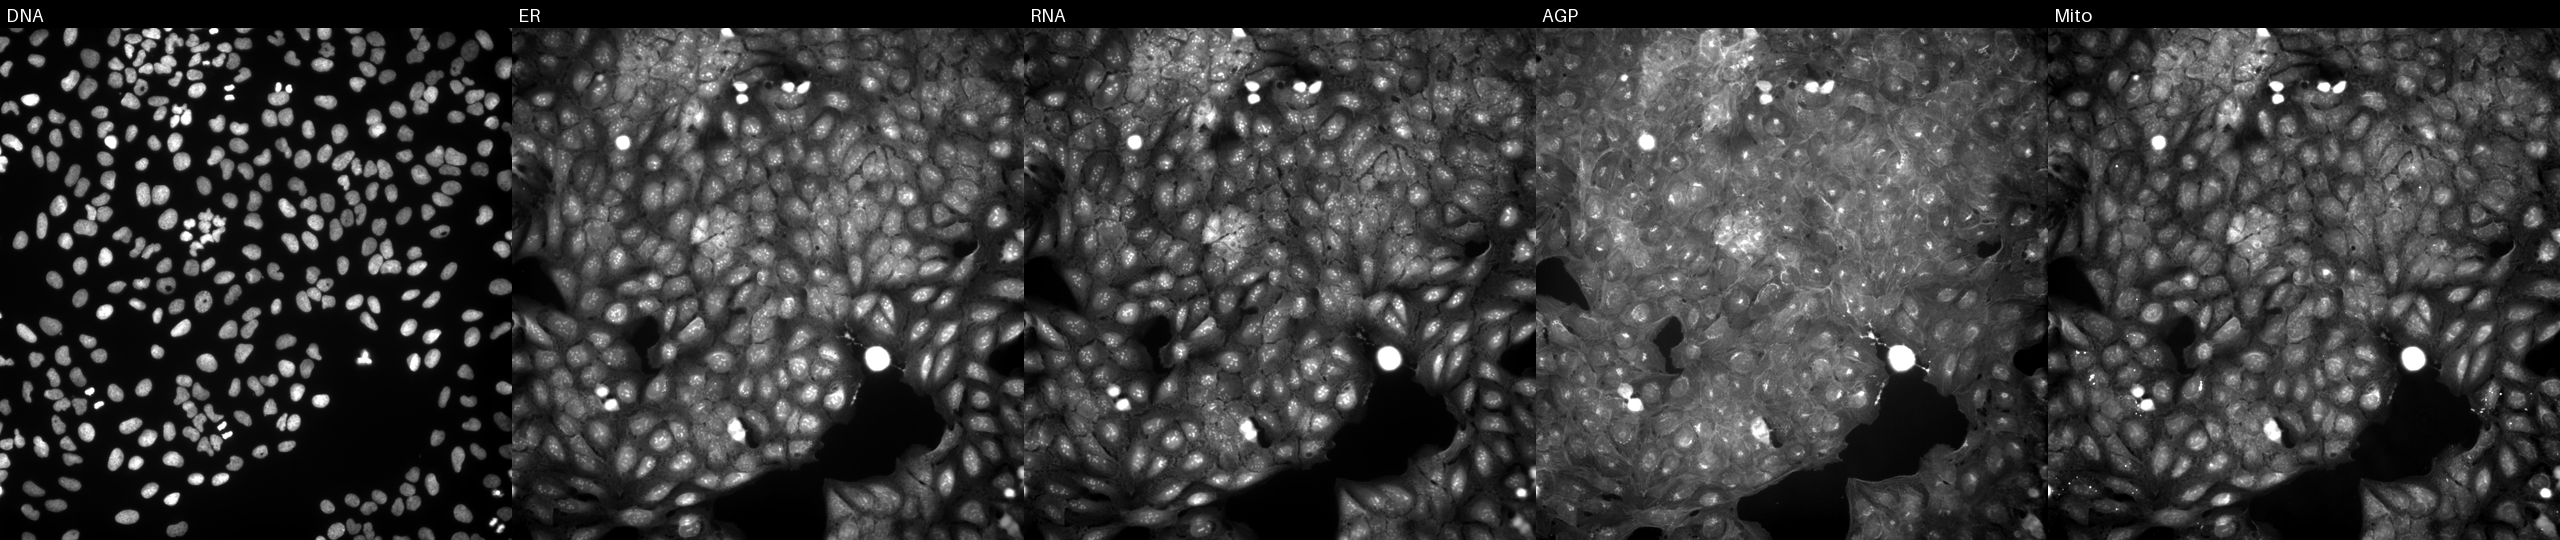
Five-channel Cell Painting image of U2OS cells treated with a small-molecule compound (InChIKey IXRFXROGXPJAGZ-UHFFFAOYSA-N) [SMILES: O=[N+]([O-])c1cc(F)c(N2CCCC2)cc1Br]. Panels show, left to right, DNA, ER, RNA, AGP, and Mito. Source 9, plate GR00003381, well D31.